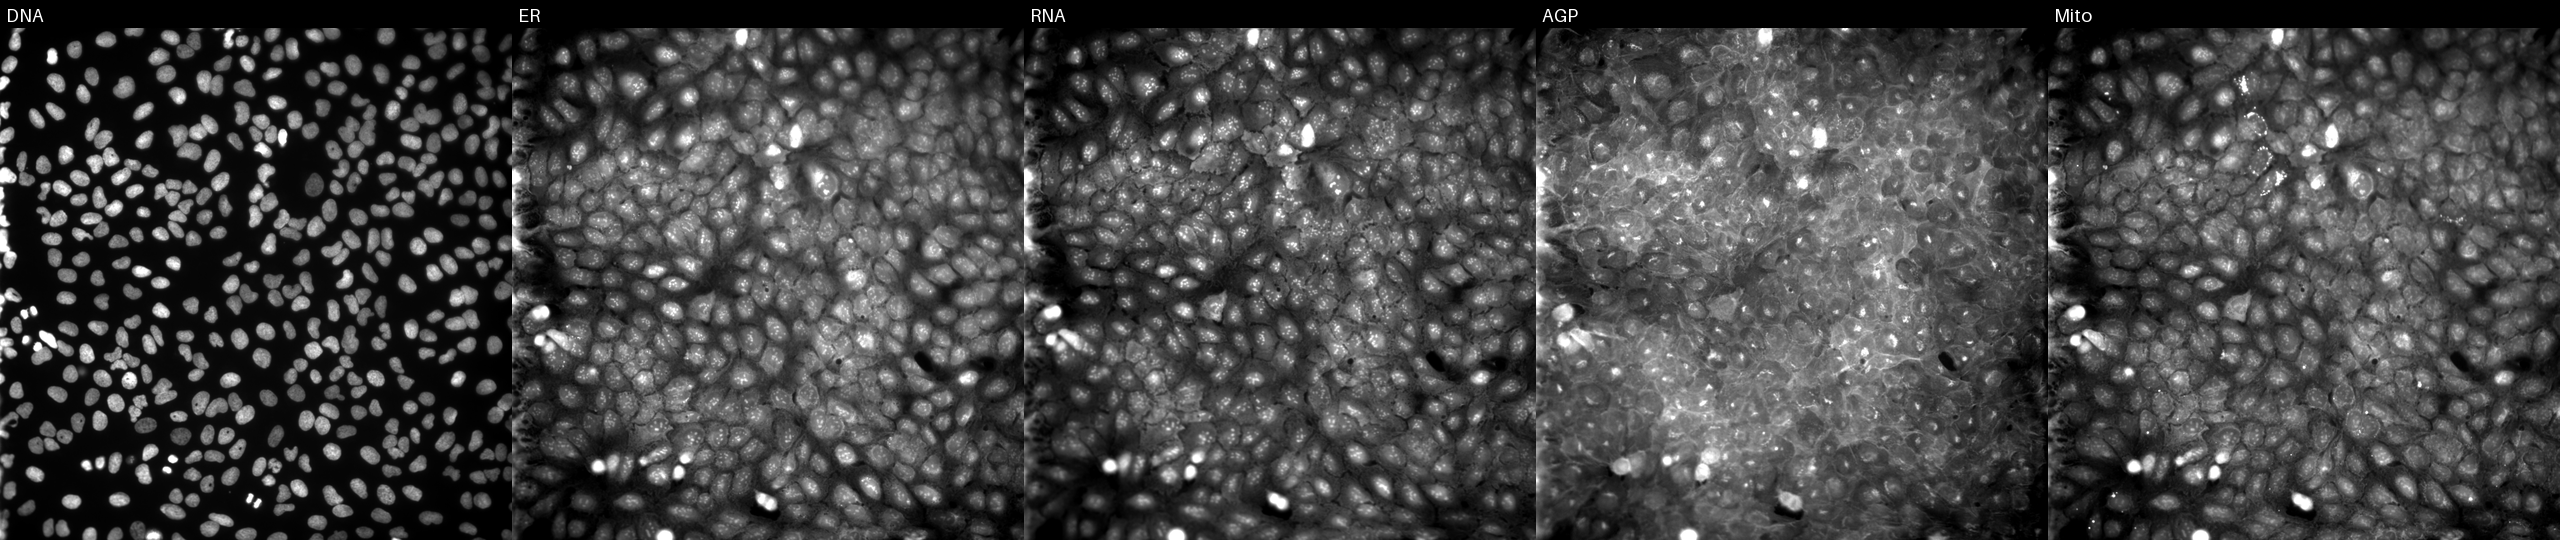
High-content fluorescence microscopy (Cell Painting). Cell line: U2OS. Perturbation: perturbed with a small-molecule compound (InChIKey PODGQQFQJHTBBC-UHFFFAOYSA-N). Panels show, left to right, DNA, ER, RNA, AGP, and Mito.